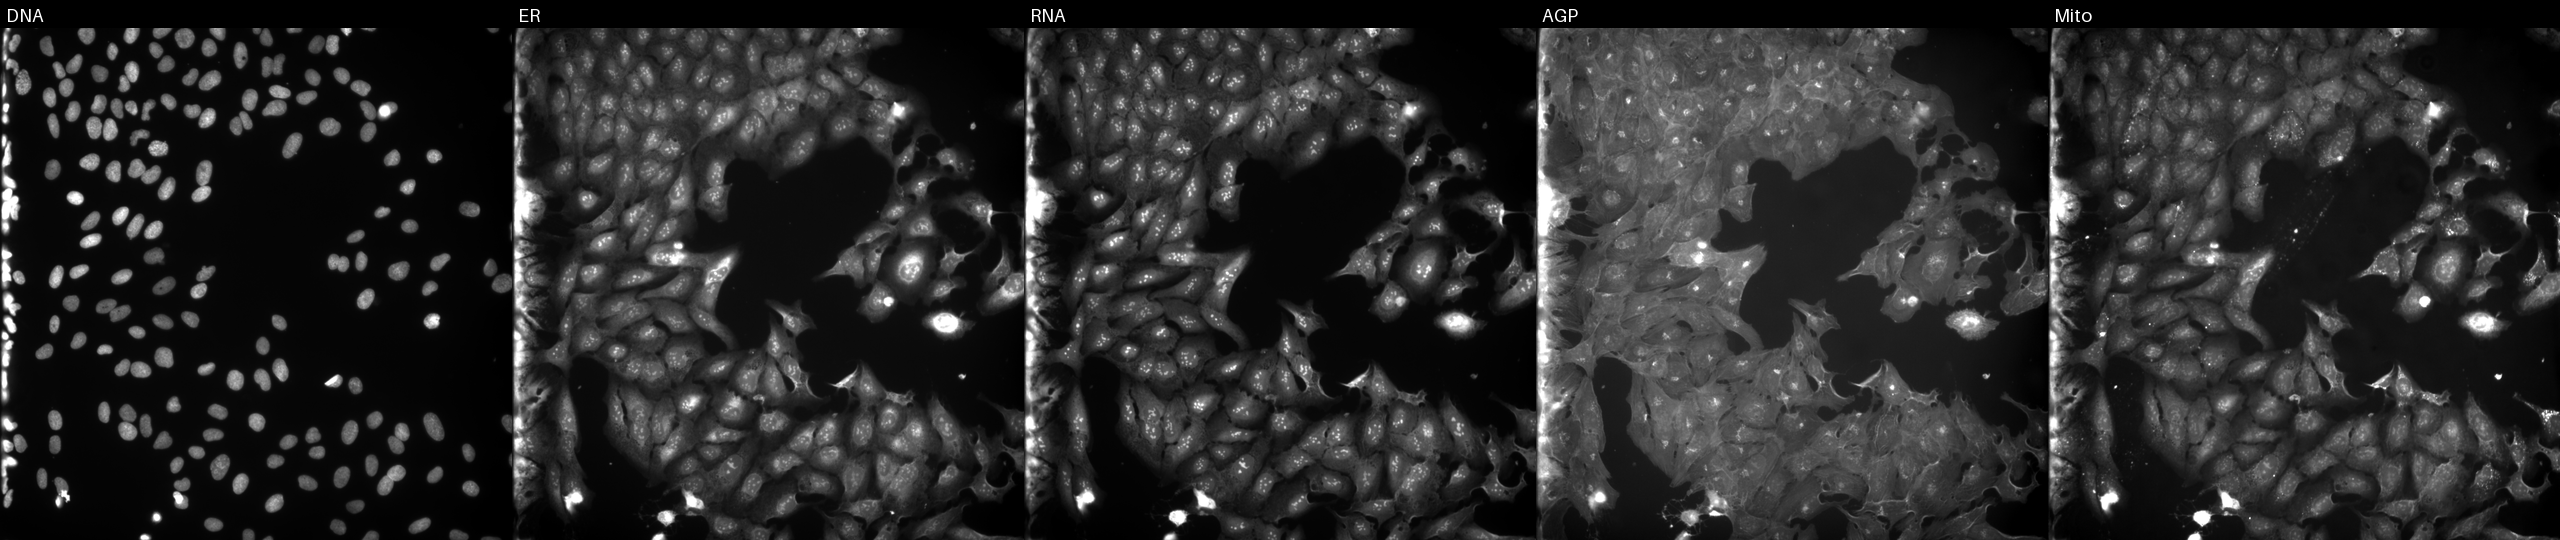
This image strip shows the five Cell Painting channels for a single field of U2OS cells perturbed with a small-molecule compound. The five panels, left to right, show DNA (nuclei); ER (endoplasmic reticulum); RNA (nucleoli and cytoplasmic RNA); AGP (actin cytoskeleton, Golgi, and plasma membrane); Mito (mitochondria). Source 9, plate GR00003381, well K14.